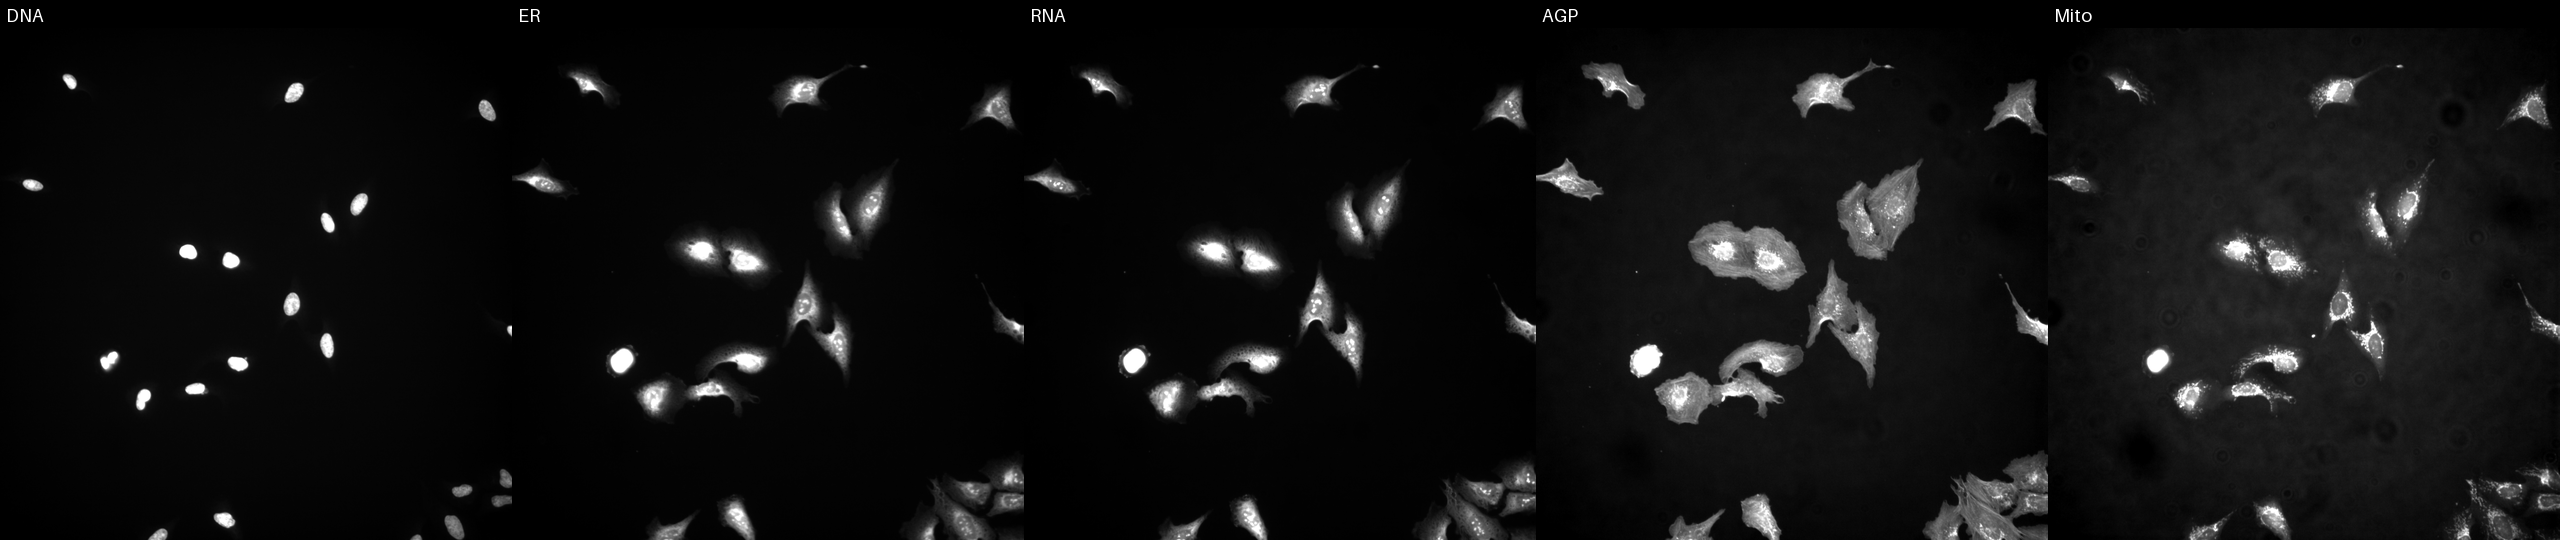
Five-channel Cell Painting image of U2OS cells overexpressing LMAN2 via ORF transduction. Panels show, left to right, DNA (nuclei); ER (endoplasmic reticulum); RNA (nucleoli and cytoplasmic RNA); AGP (actin cytoskeleton, Golgi, and plasma membrane); Mito (mitochondria).